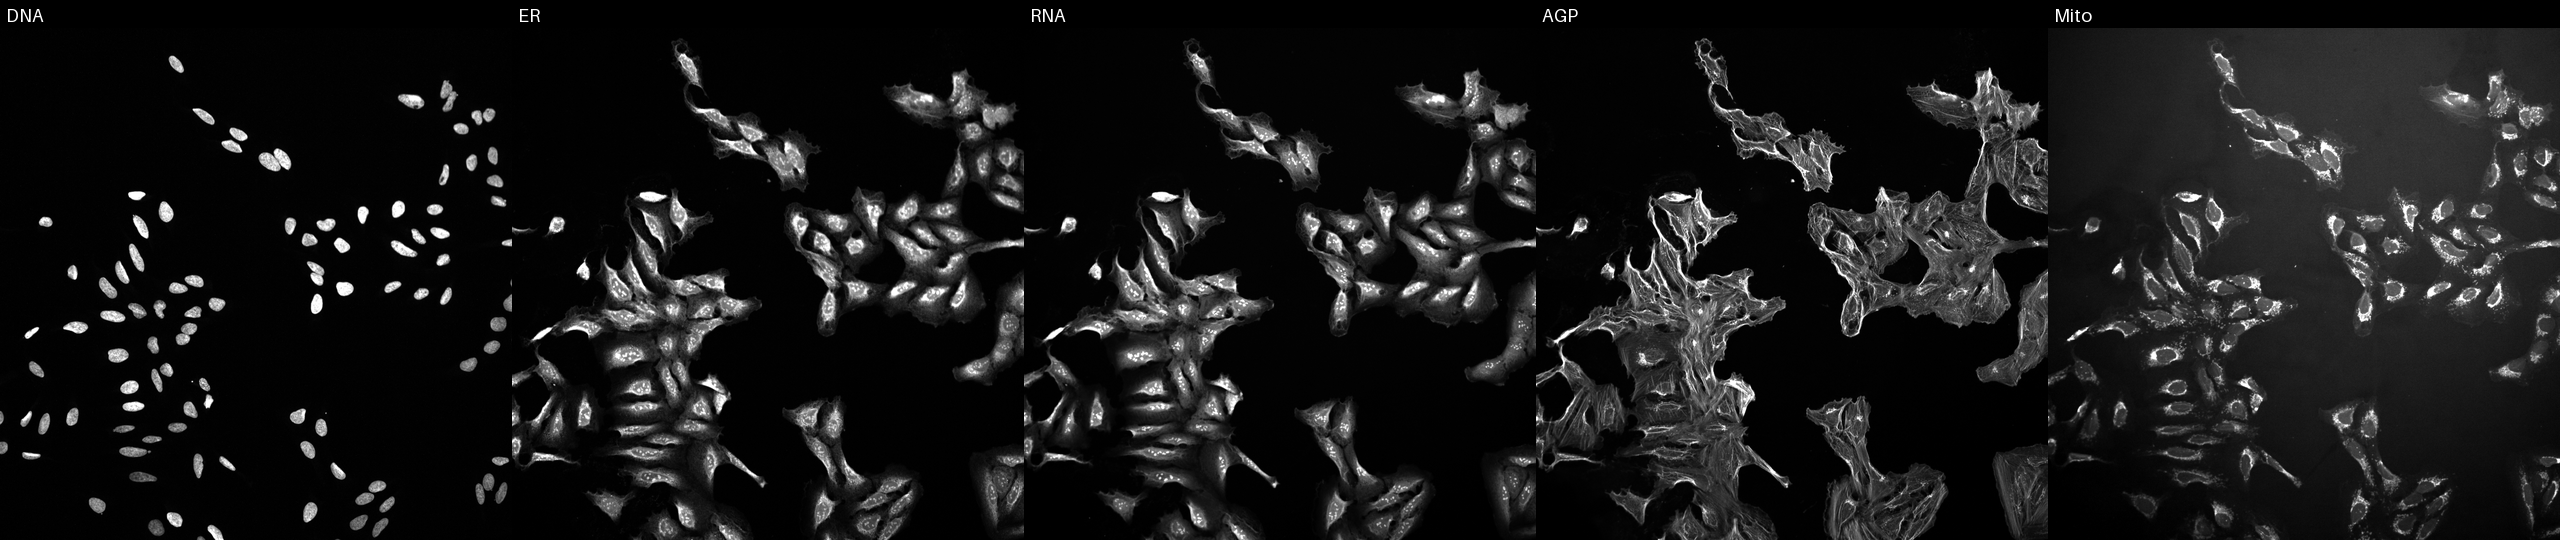
High-content fluorescence microscopy (Cell Painting). Cell line: U2OS. Perturbation: treated with a small-molecule compound (InChIKey LLVZBTWPGQVVLW-UHFFFAOYSA-N) (JUMP id JCP2022_050271). From left to right: DNA, ER, RNA, AGP, and Mito. Source 10, plate Dest210726-160150, well E12.